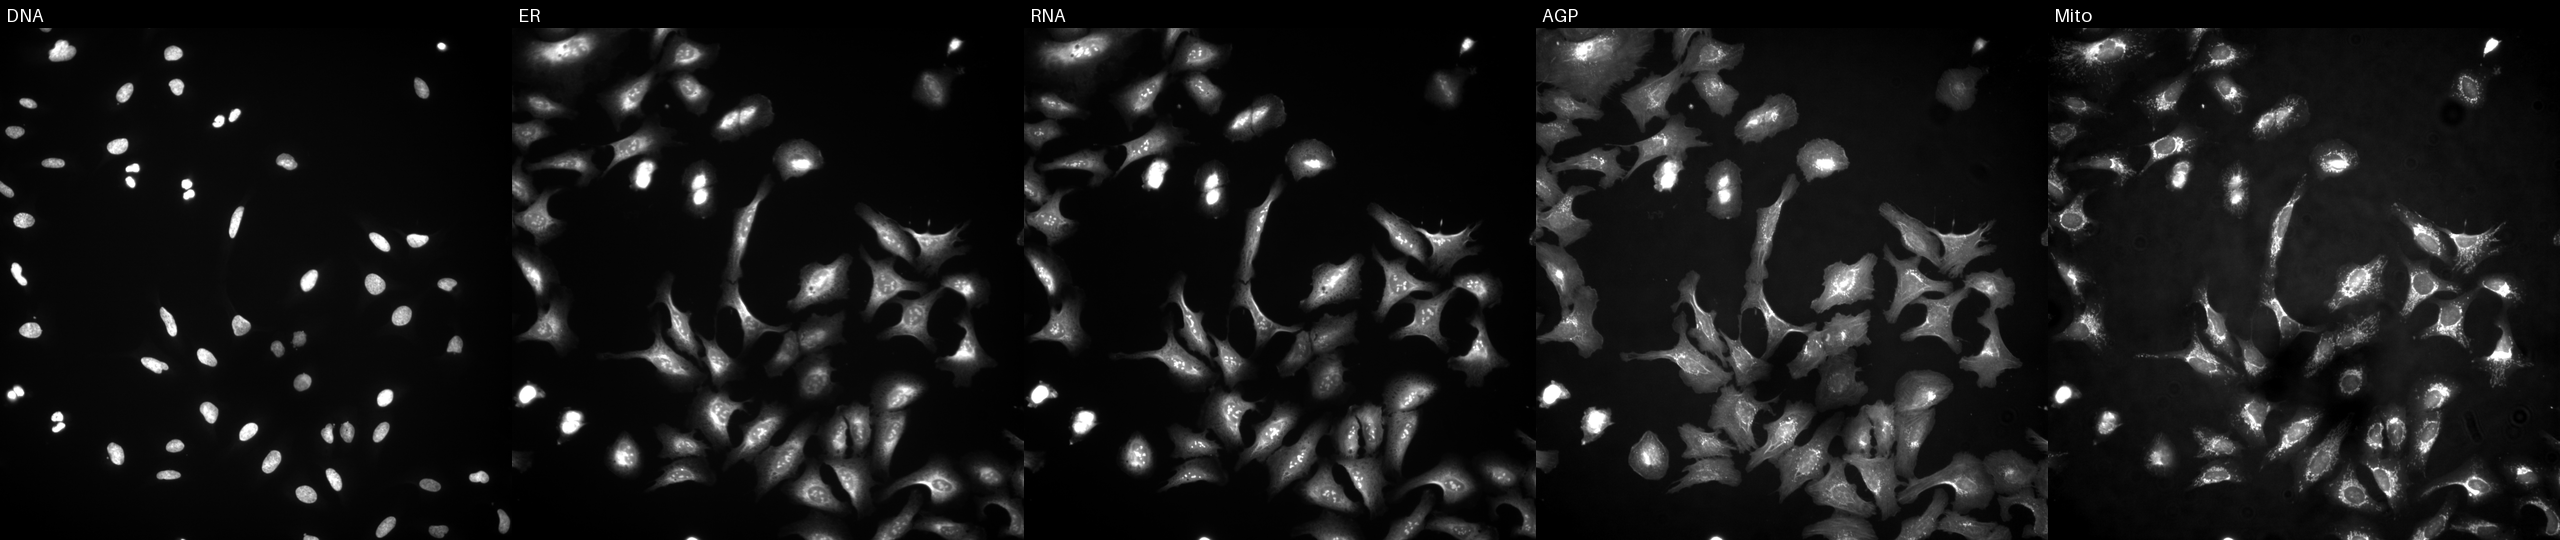
U2OS cells, Cell Painting assay, transduced with an ORF construct for SCGB2A2. From left to right: DNA (nuclei); ER (endoplasmic reticulum); RNA (nucleoli and cytoplasmic RNA); AGP (actin cytoskeleton, Golgi, and plasma membrane); Mito (mitochondria). Each panel is percentile-stretched 16-bit fluorescence.